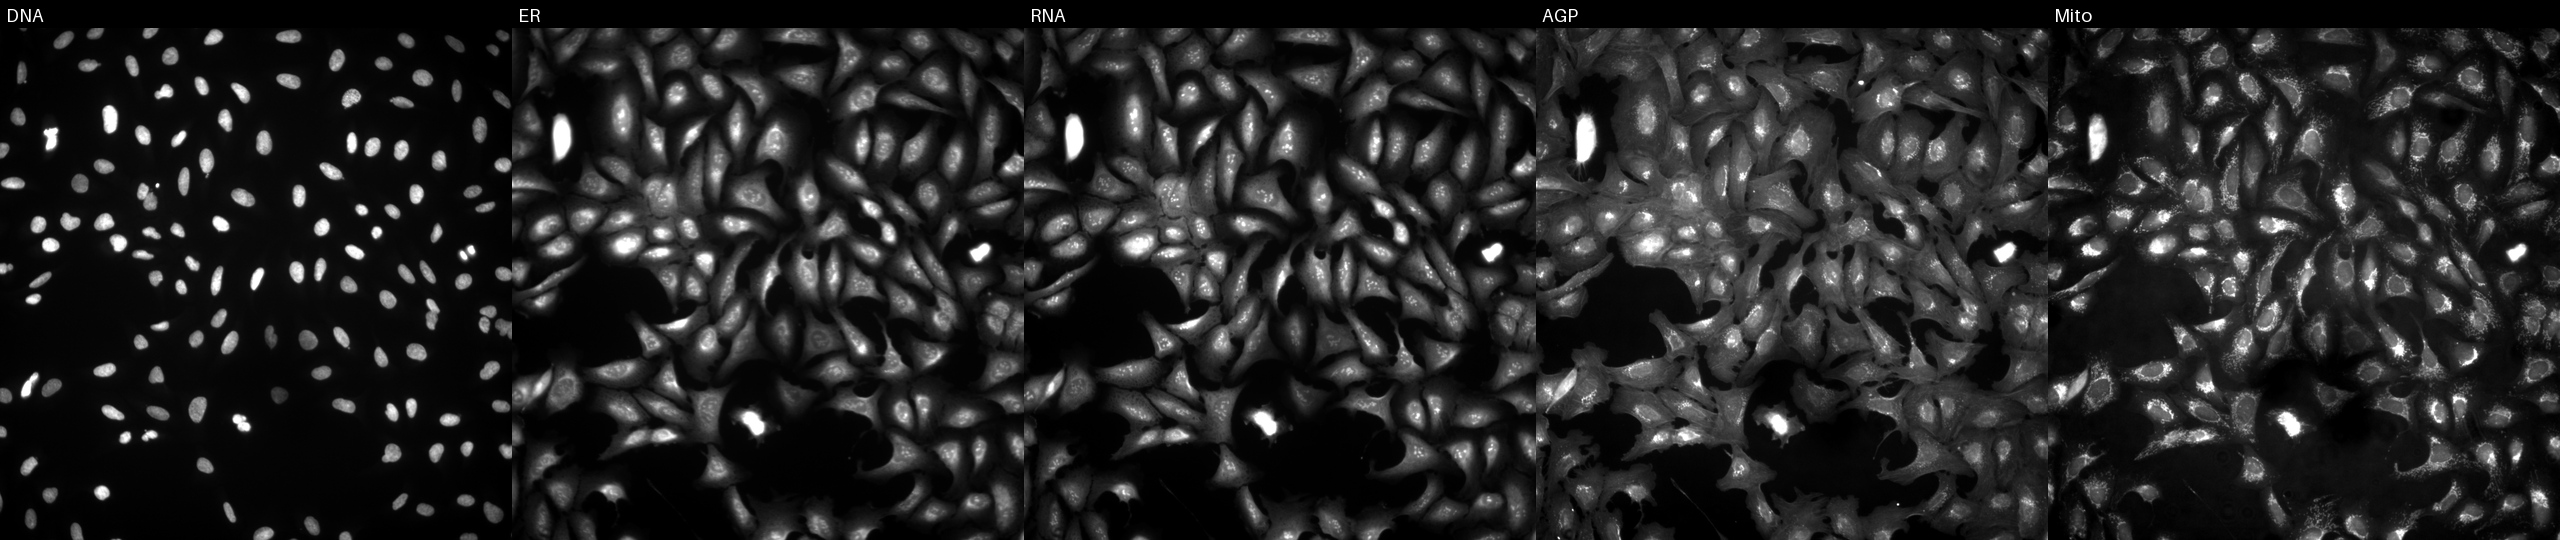
High-content fluorescence microscopy (Cell Painting). Cell line: U2OS. Perturbation: overexpressing MSI2 via ORF transduction. The five panels, left to right, show Hoechst 33342, concanavalin A, SYTO 14, phalloidin and WGA, MitoTracker.